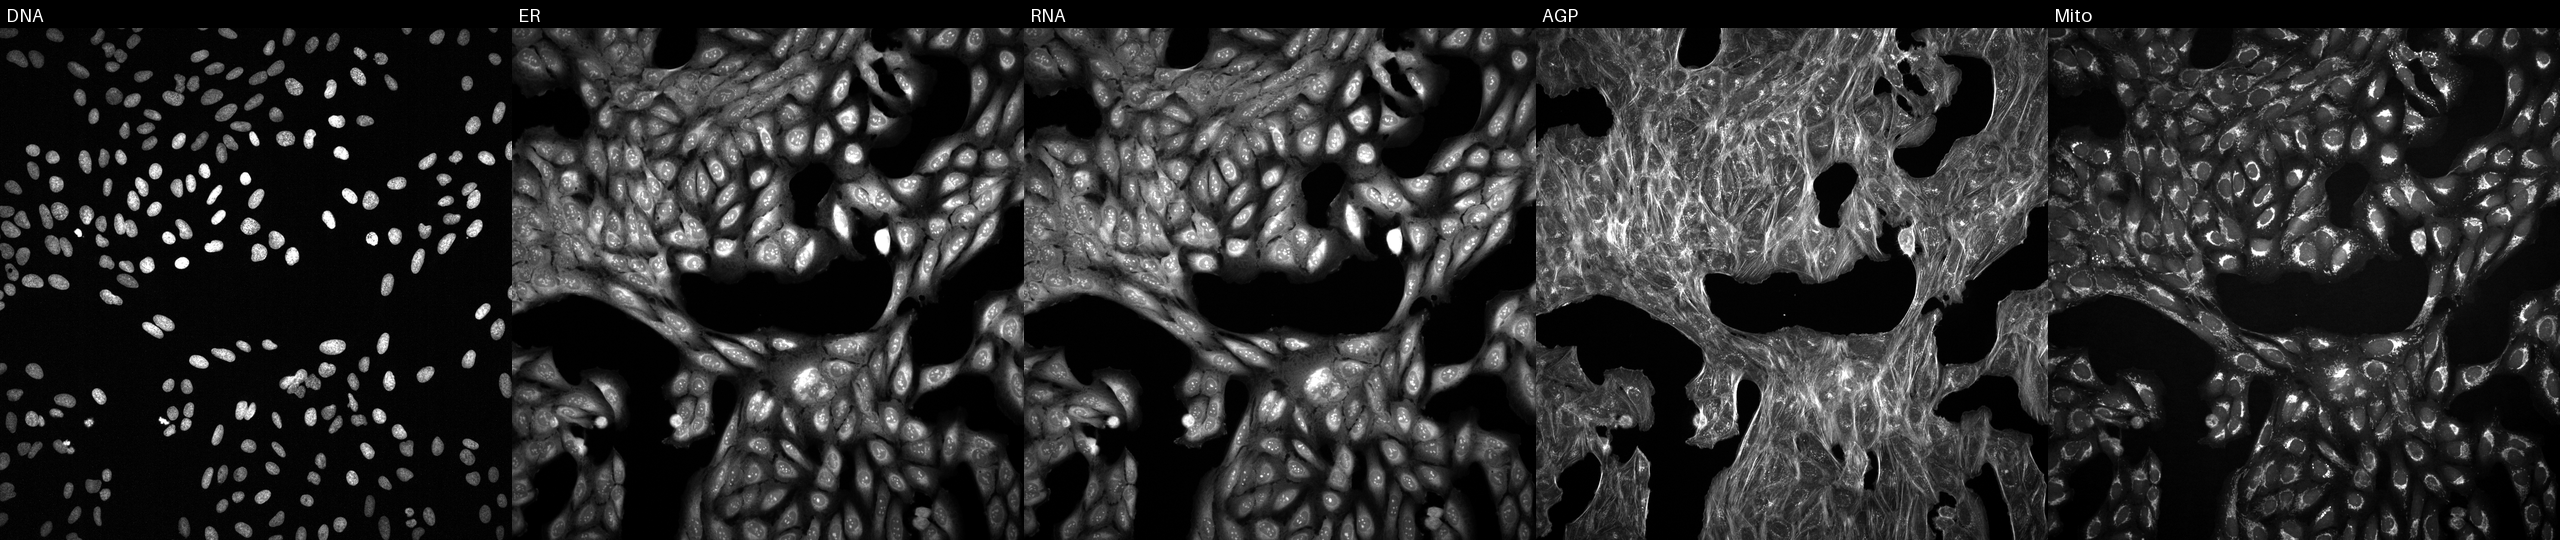
Five-channel Cell Painting image of U2OS cells treated with a small-molecule compound. Channels (left→right): DNA, ER, RNA, AGP, and Mito. Source 2, plate 1053601763, well E12.